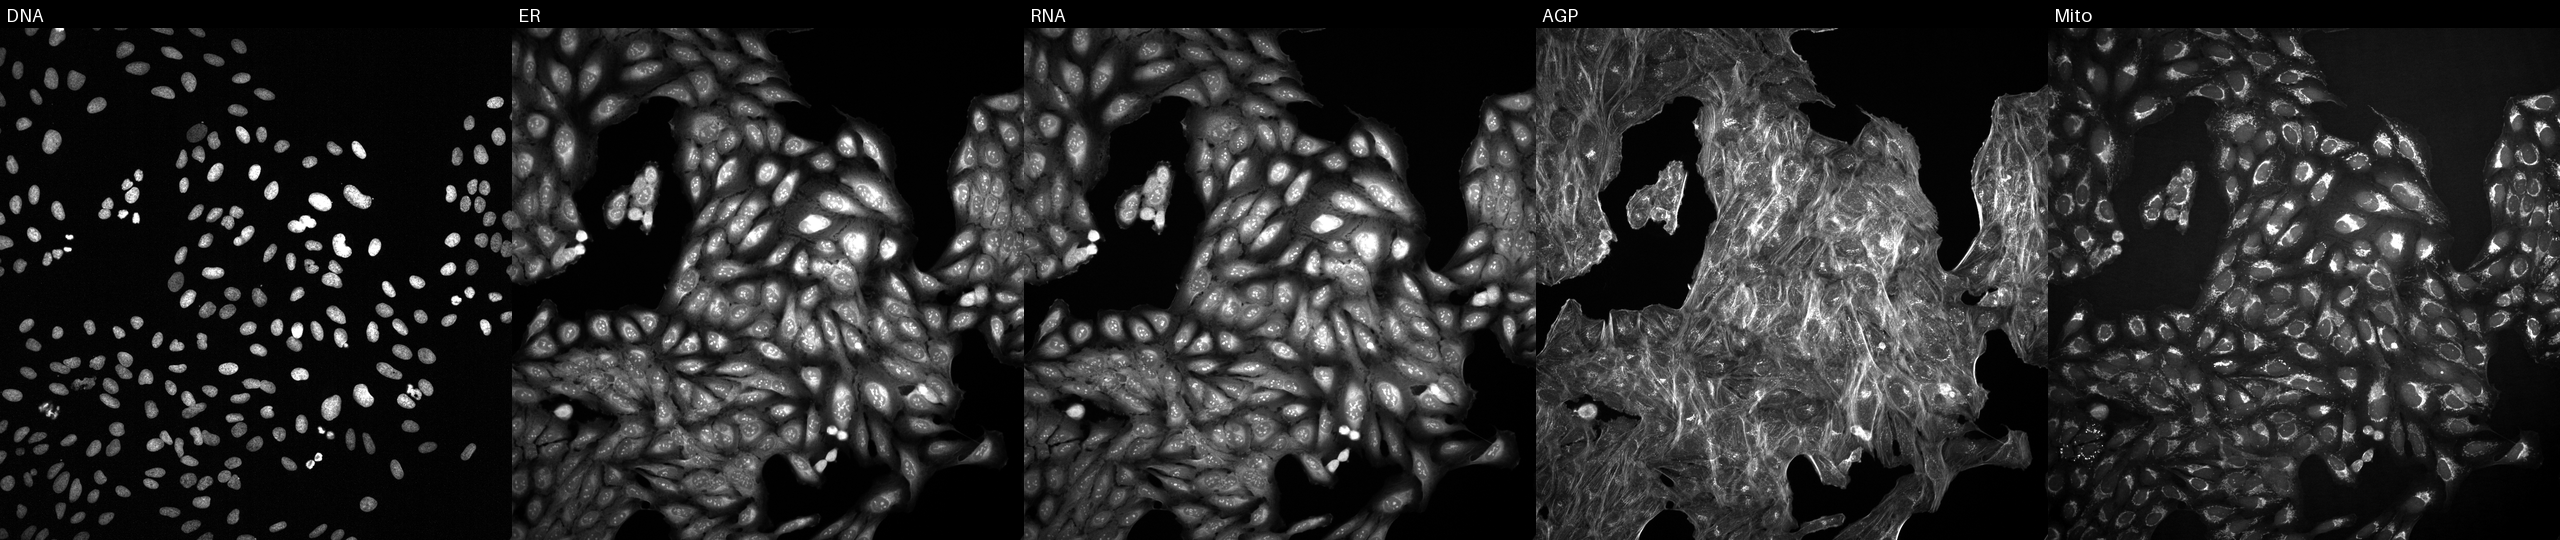
This image strip shows the five Cell Painting channels for a single field of U2OS cells perturbed with a small-molecule compound (InChIKey MJONHQHUVJXBRU-UHFFFAOYSA-N) (JUMP id JCP2022_054576). Channels (left→right): DNA, ER, RNA, AGP, and Mito.